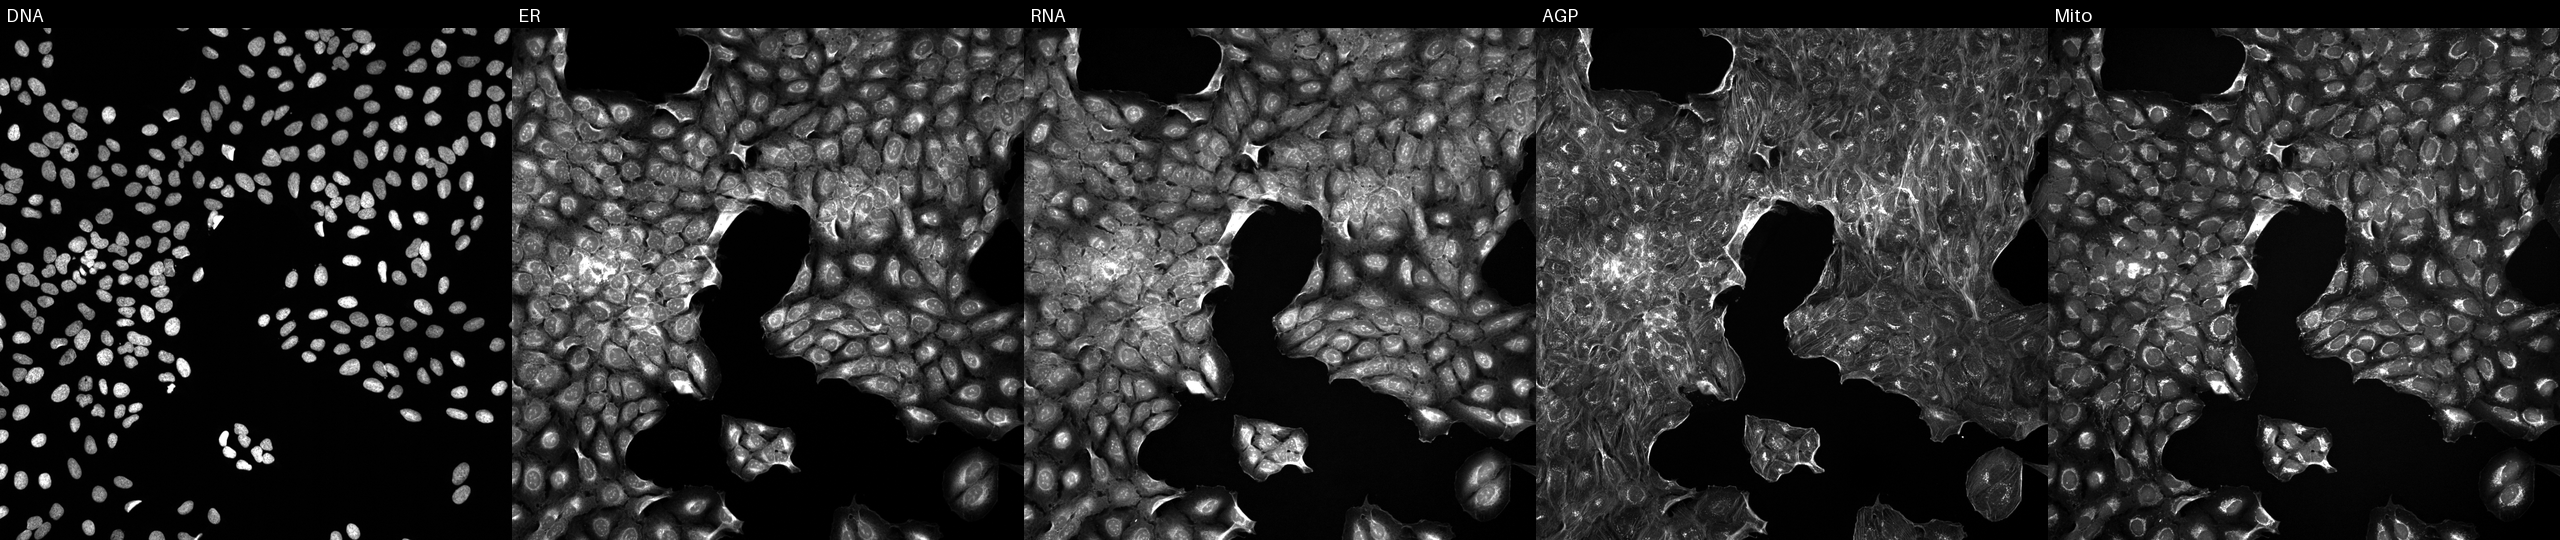
JUMP Cell Painting — TARGET2 plate. U2OS cells exposed to a small-molecule compound (InChIKey JHSXDAWGLCZYSM-UHFFFAOYSA-N). Channels (left→right): Hoechst 33342, concanavalin A, SYTO 14, phalloidin and WGA, MitoTracker. Source 5, plate ACPJUM012, well H10.